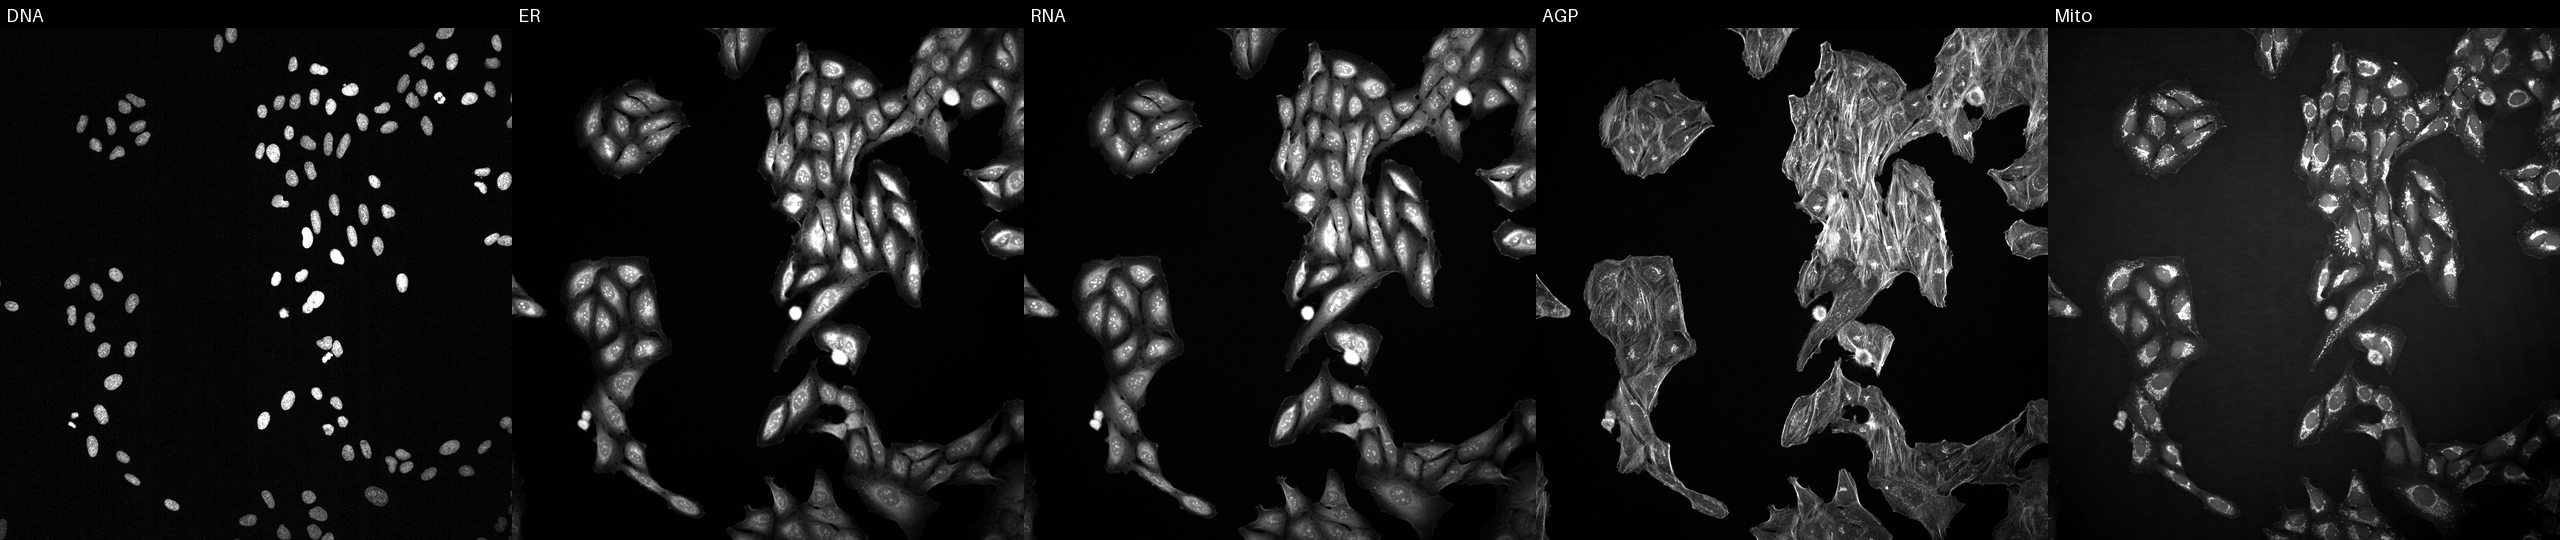
U2OS cells, Cell Painting assay, exposed to a small-molecule compound (InChIKey ALBKMJDFBZVHAK-UHFFFAOYSA-N) [SMILES: CCOC(=O)c1ncc2[nH]c3ccc(OCc4ccccc4)cc3c2c1COC]. The five panels, left to right, show DNA (nuclei); ER (endoplasmic reticulum); RNA (nucleoli and cytoplasmic RNA); AGP (actin cytoskeleton, Golgi, and plasma membrane); Mito (mitochondria). Each panel is percentile-stretched 16-bit fluorescence. Source 2, plate 1053600674, well M19.